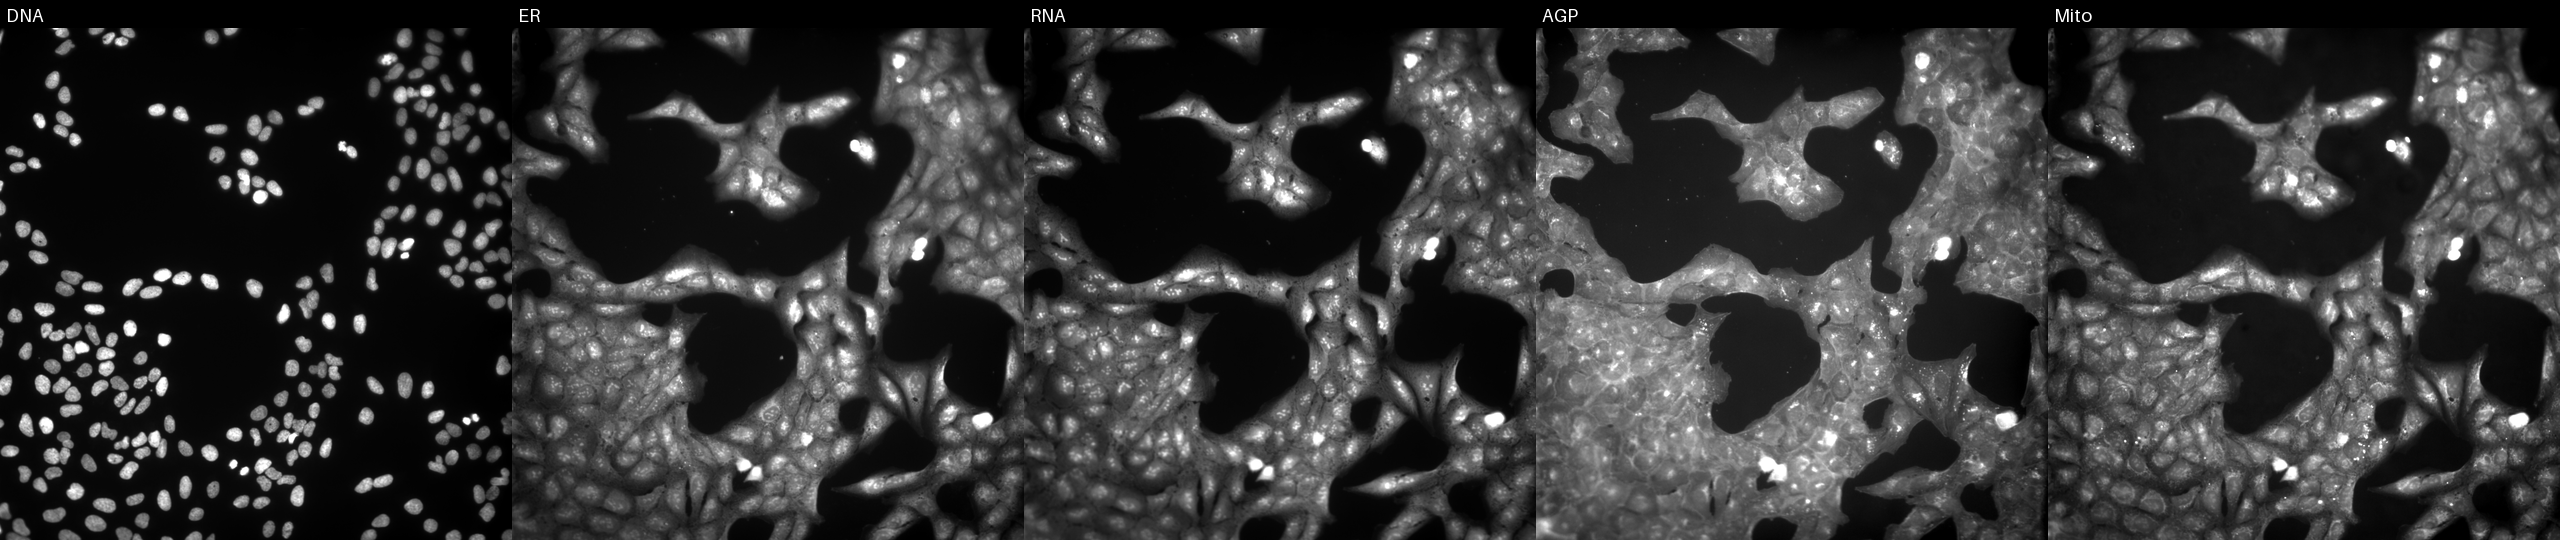
U2OS cells, Cell Painting assay, exposed to a small-molecule compound. Channels (left→right): DNA, ER, RNA, AGP, and Mito. Each panel is percentile-stretched 16-bit fluorescence. Source 9, plate GR00003381, well AC11.